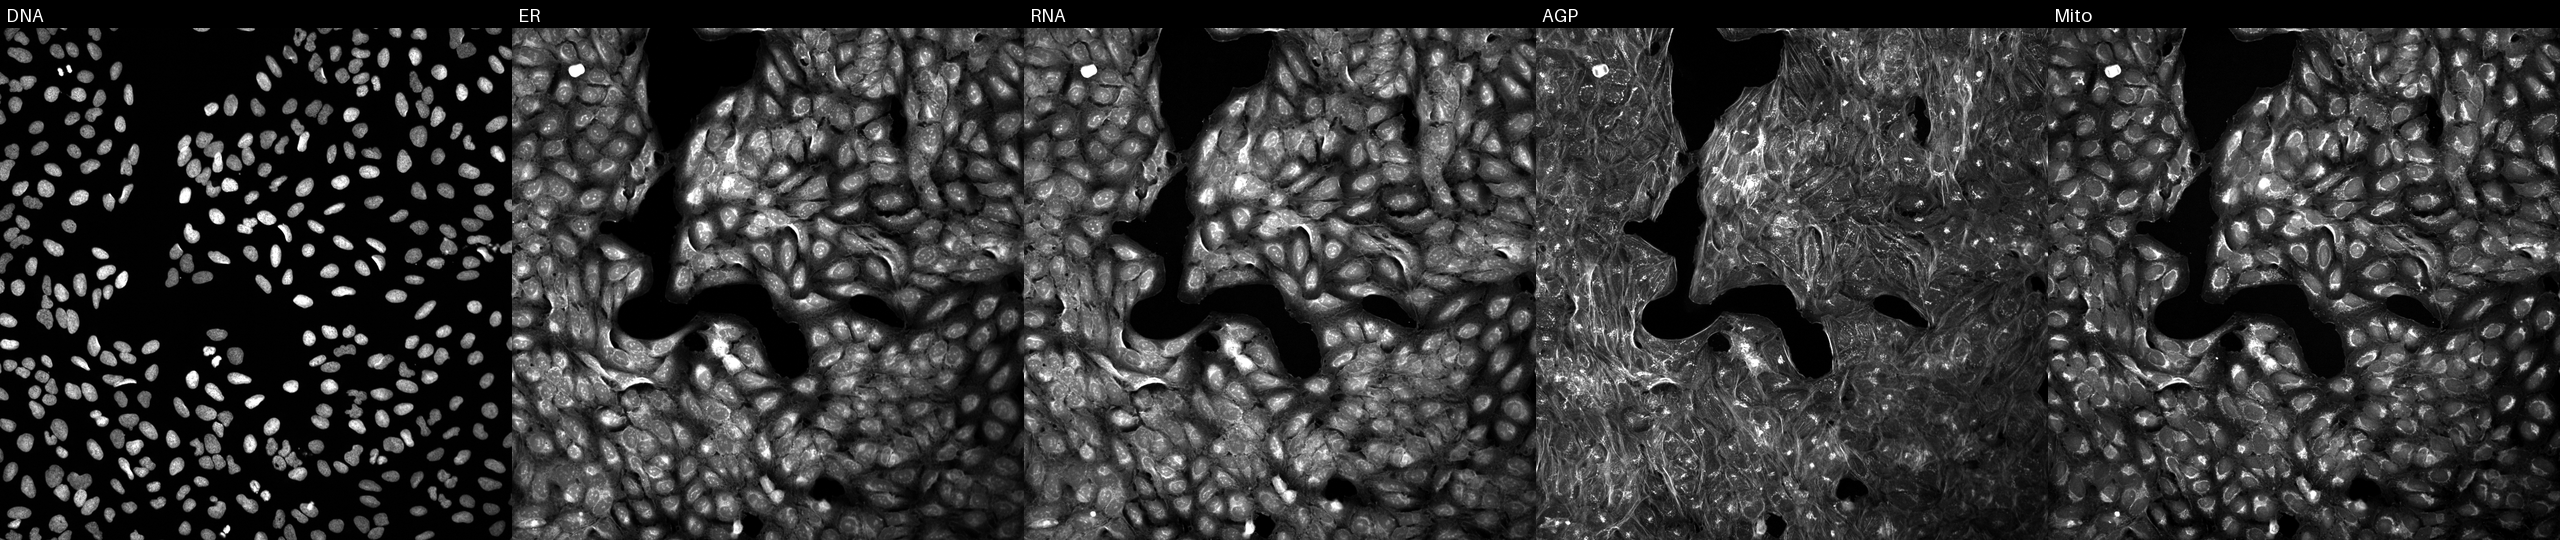
Five-channel Cell Painting image of U2OS cells treated with a small-molecule compound. Channels (left→right): DNA (nuclei); ER (endoplasmic reticulum); RNA (nucleoli and cytoplasmic RNA); AGP (actin cytoskeleton, Golgi, and plasma membrane); Mito (mitochondria). Source 5, plate APTJUM105, well I21.